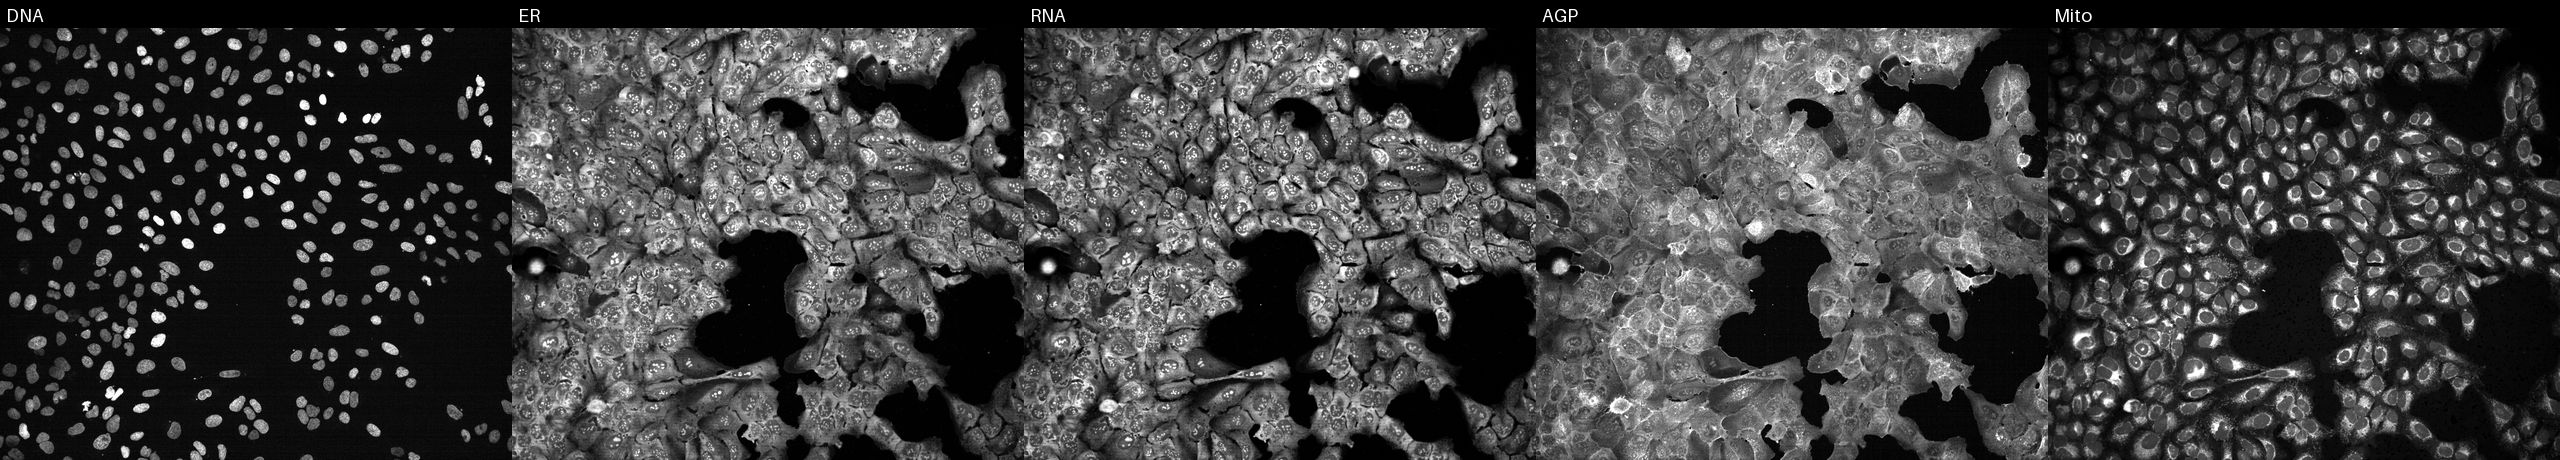
U2OS cells, Cell Painting assay, with MEST knocked out by CRISPR. Panels show, left to right, Hoechst 33342, concanavalin A, SYTO 14, phalloidin and WGA, MitoTracker. Each panel is percentile-stretched 16-bit fluorescence.